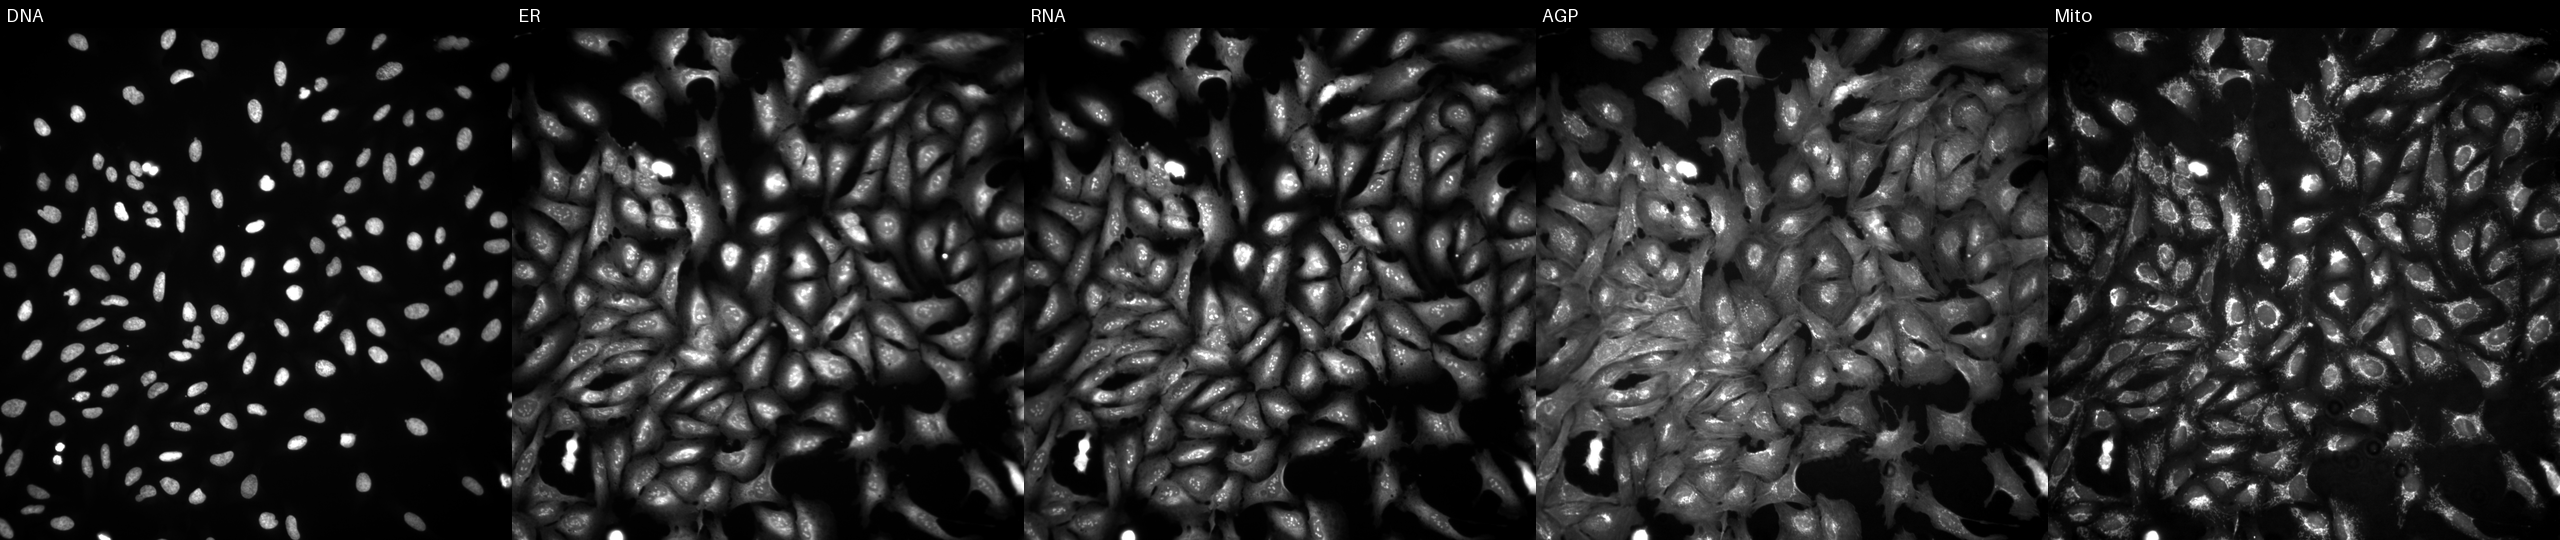
Five-channel Cell Painting image of U2OS cells transduced with an ORF construct for NDUFA3 (JUMP id JCP2022_900997). Panels show, left to right, DNA (nuclei); ER (endoplasmic reticulum); RNA (nucleoli and cytoplasmic RNA); AGP (actin cytoskeleton, Golgi, and plasma membrane); Mito (mitochondria). Source 4, plate BR00124787, well G22.